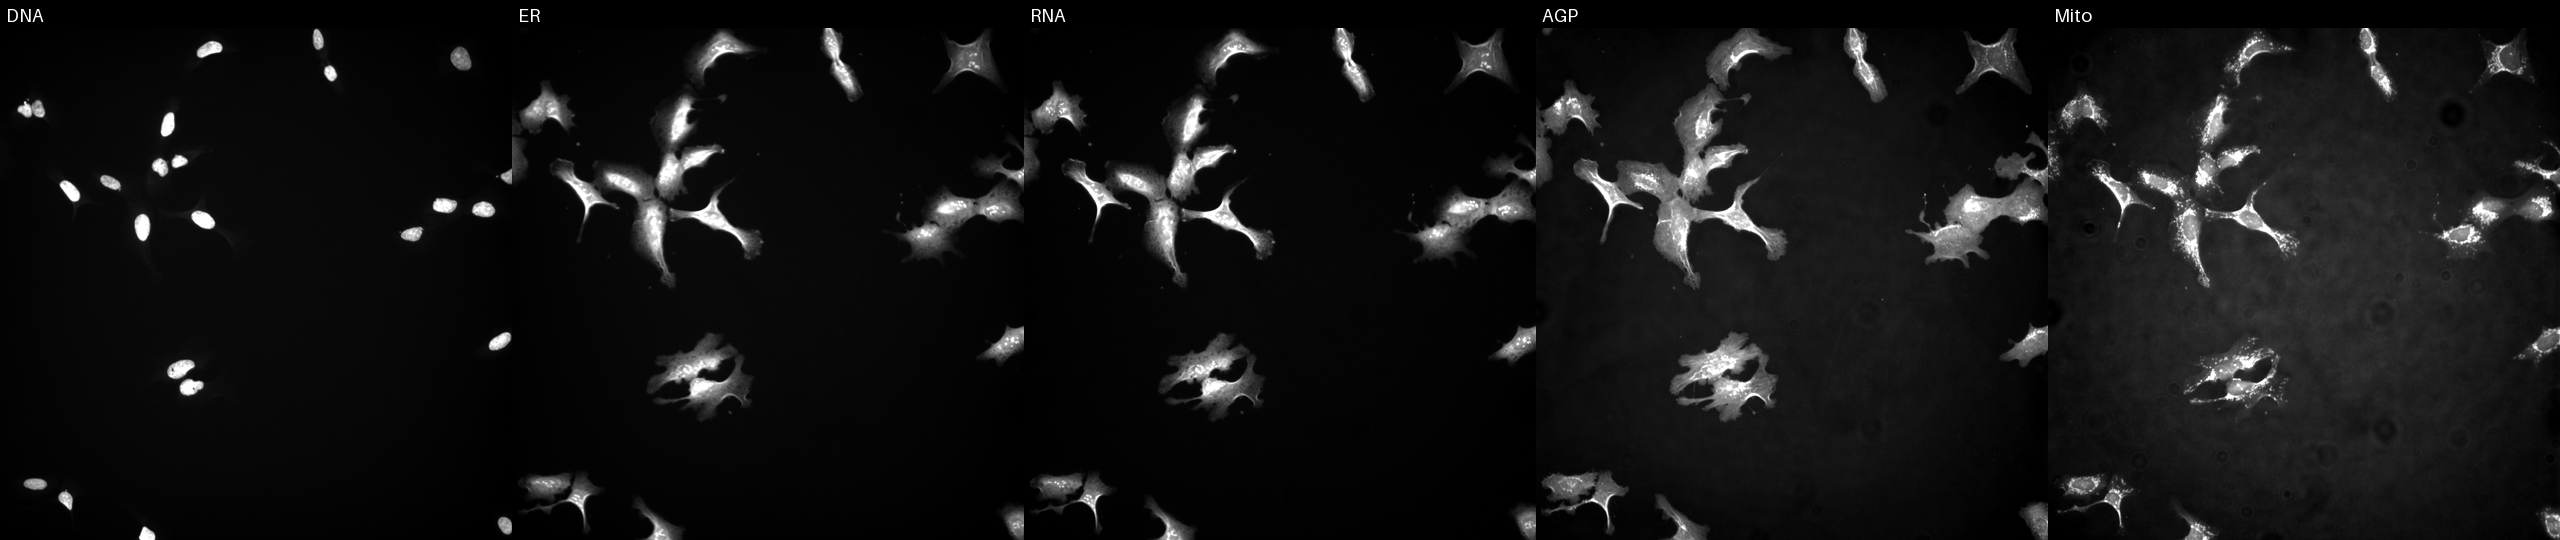
The five panels, left to right, show Hoechst 33342, concanavalin A, SYTO 14, phalloidin and WGA, MitoTracker. U2OS osteosarcoma cells with ZNF585A overexpressed (ORF). Cell Painting assay, JUMP-CP dataset. Source 4, plate BR00117035, well L03.